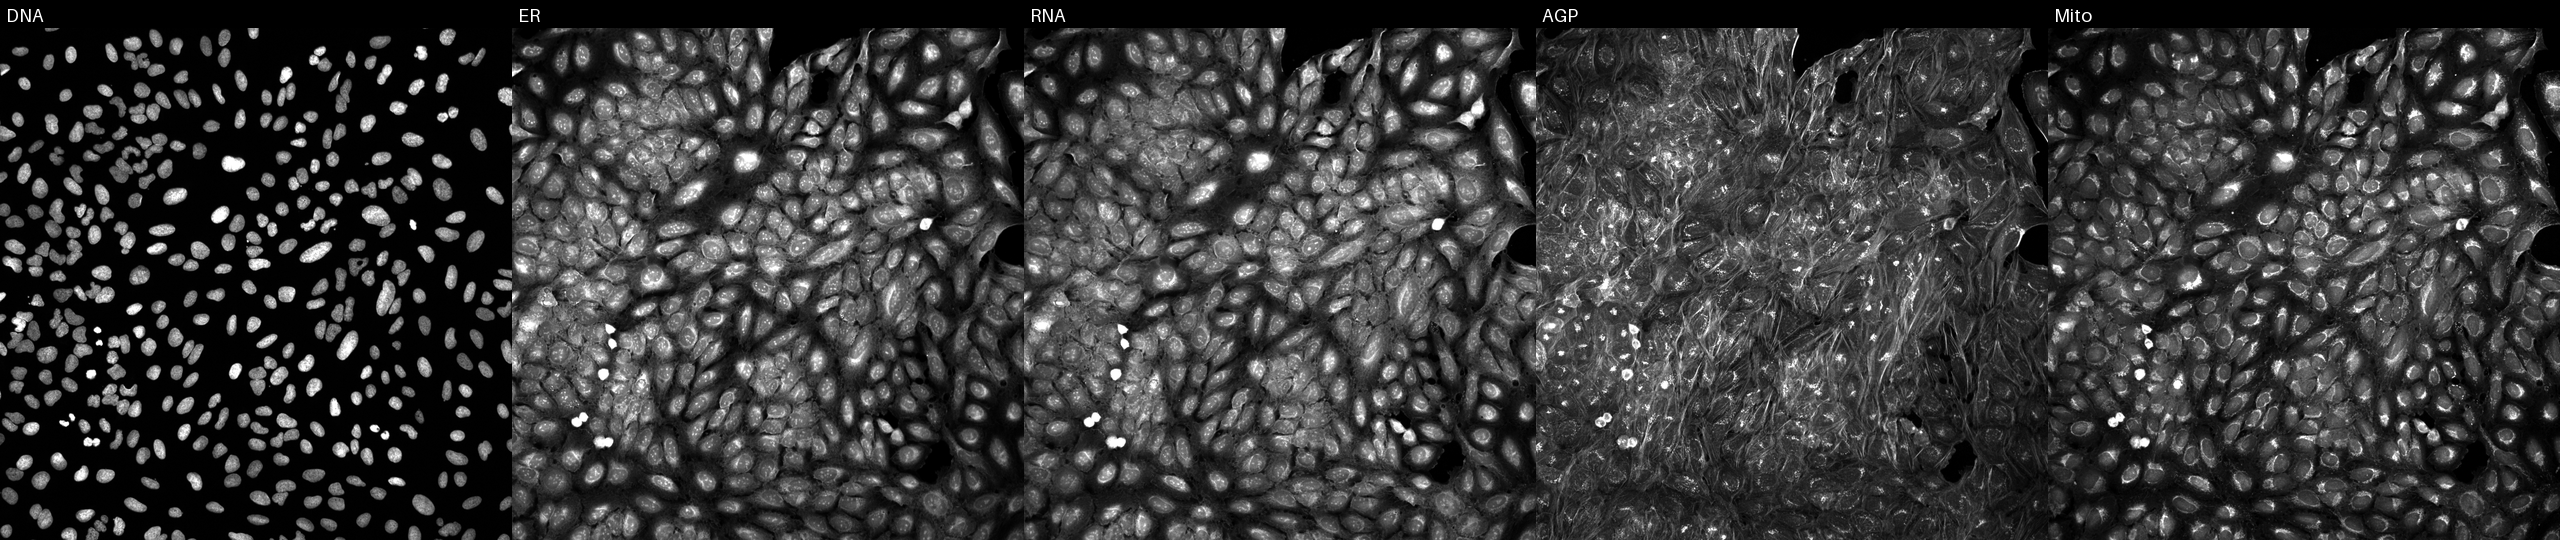
Five-channel Cell Painting image of U2OS cells exposed to DMSO alone as a negative control. The five panels, left to right, show DNA (nuclei); ER (endoplasmic reticulum); RNA (nucleoli and cytoplasmic RNA); AGP (actin cytoskeleton, Golgi, and plasma membrane); Mito (mitochondria). Source 5, plate APTJUM106, well C23.